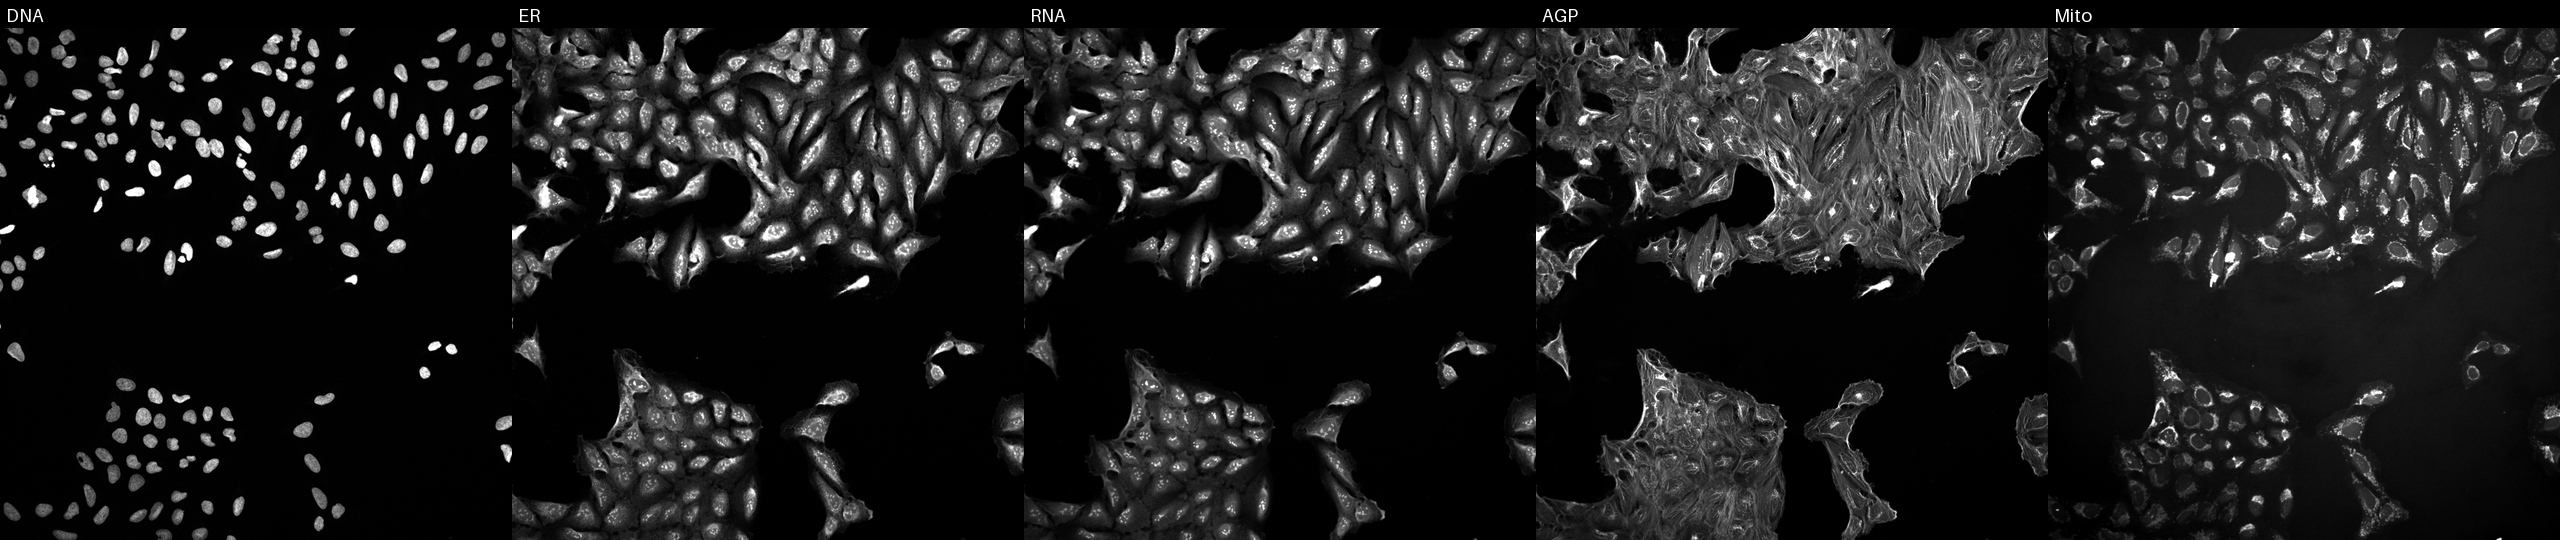
U2OS cells, Cell Painting assay, treated with a small-molecule compound (InChIKey JYLNVJYYQQXNEK-UHFFFAOYSA-N) [SMILES: NCC(CS(=O)(=O)O)c1ccc(Cl)cc1] (JUMP id JCP2022_042960). The five panels, left to right, show DNA, ER, RNA, AGP, and Mito. Each panel is percentile-stretched 16-bit fluorescence.